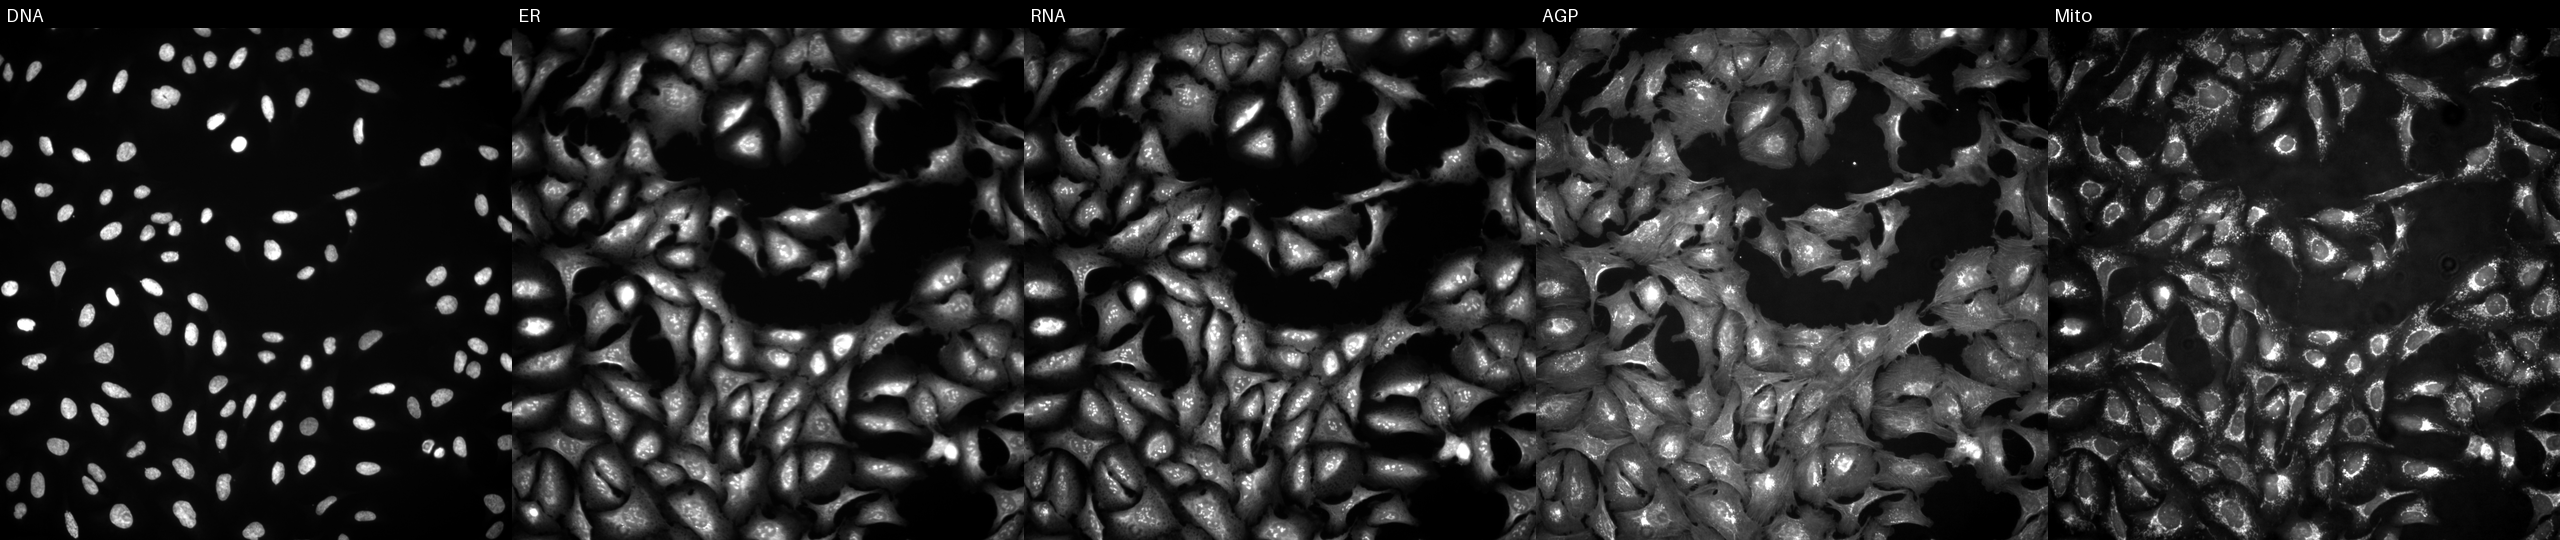
Five-channel Cell Painting image of U2OS cells overexpressing CCDC7 via ORF transduction. From left to right: DNA, ER, RNA, AGP, and Mito. Source 4, plate BR00124787, well D12.